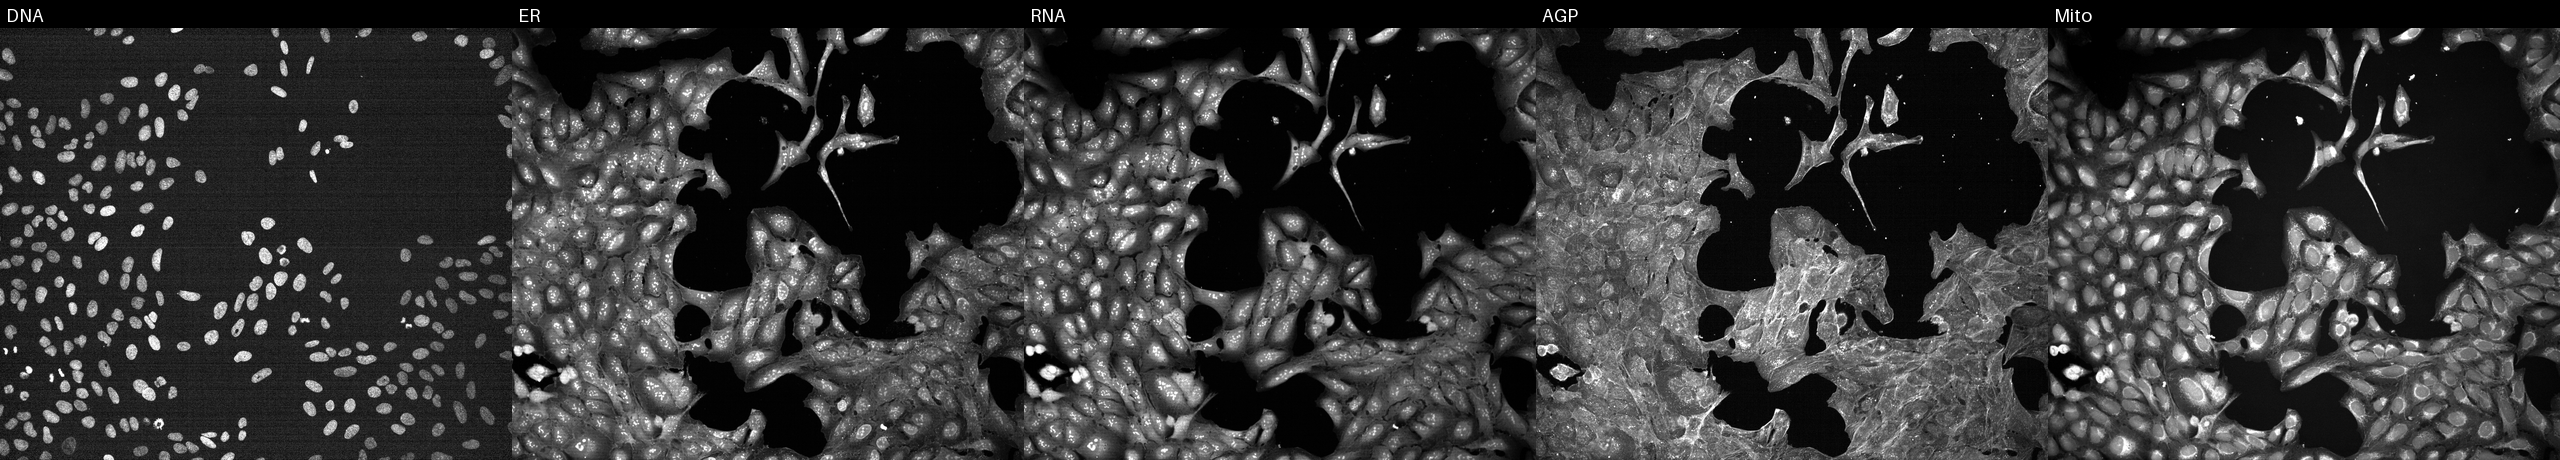
Five-channel Cell Painting image of U2OS cells perturbed with a small-molecule compound (InChIKey QUGDTMONBLMLLD-UHFFFAOYSA-N). From left to right: DNA (nuclei); ER (endoplasmic reticulum); RNA (nucleoli and cytoplasmic RNA); AGP (actin cytoskeleton, Golgi, and plasma membrane); Mito (mitochondria).